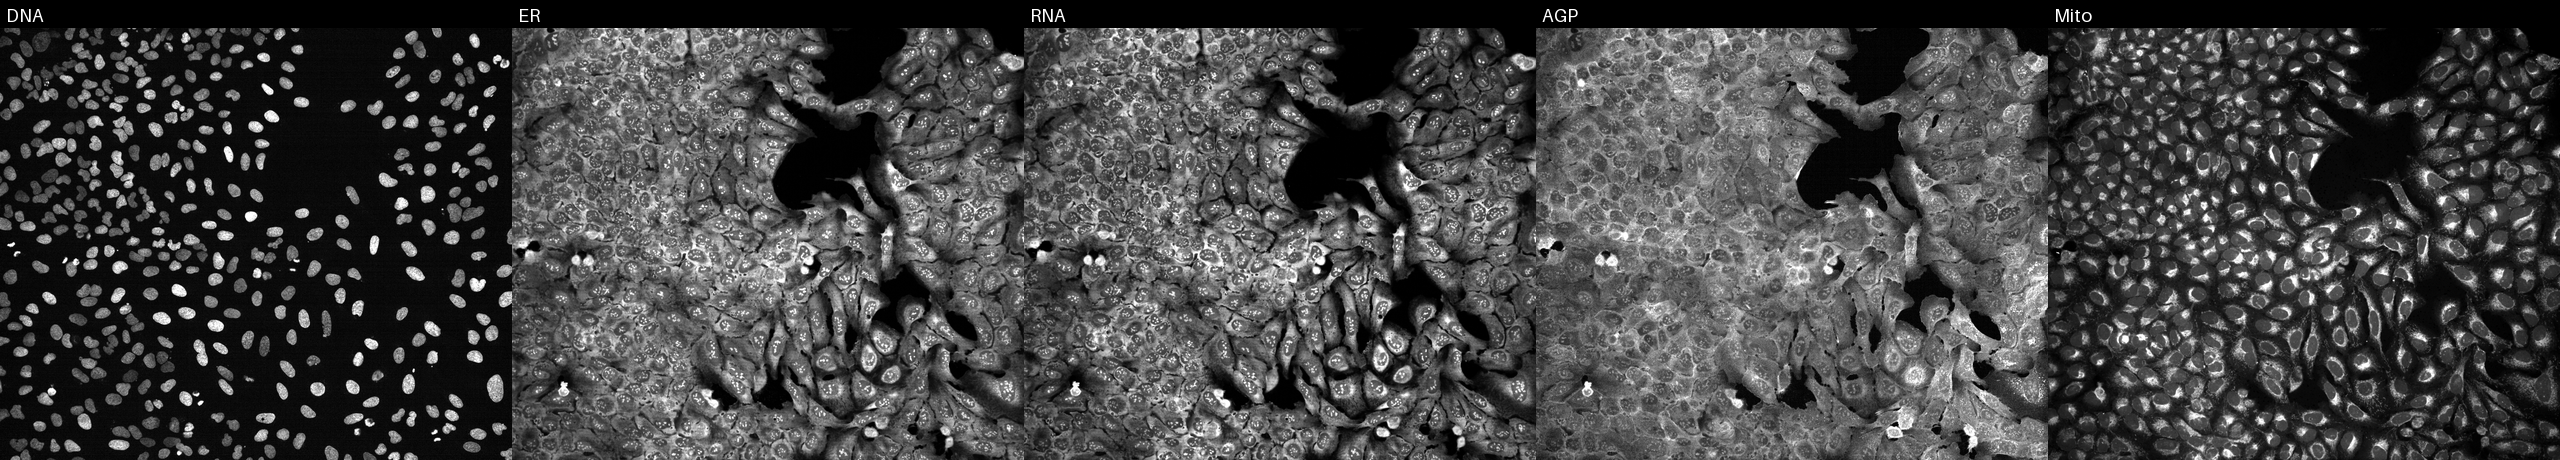
Five-channel Cell Painting image of U2OS cells CRISPR-edited to disrupt GPD2 (JUMP id JCP2022_802798). From left to right: DNA (nuclei); ER (endoplasmic reticulum); RNA (nucleoli and cytoplasmic RNA); AGP (actin cytoskeleton, Golgi, and plasma membrane); Mito (mitochondria).